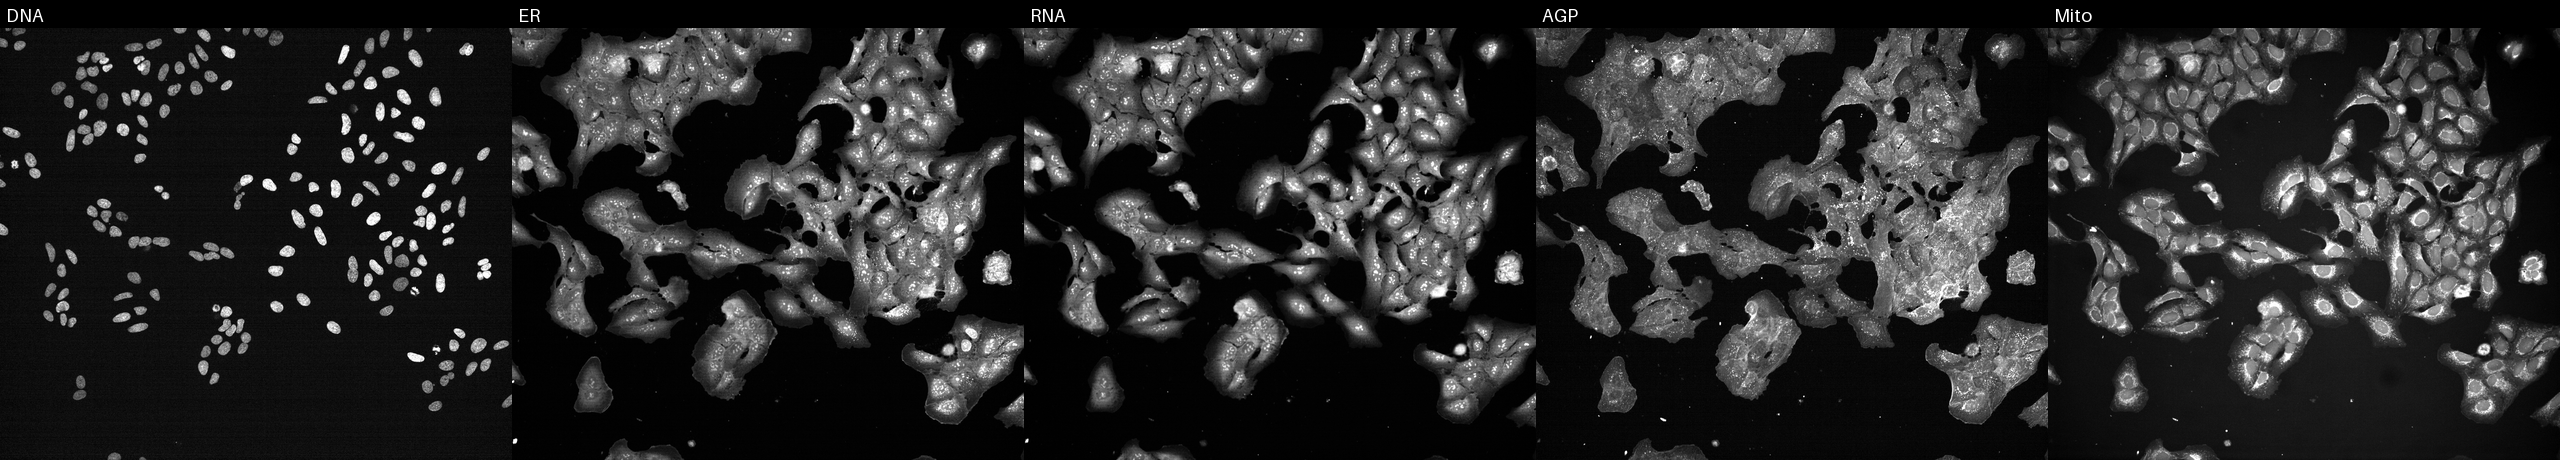
Five-channel Cell Painting image of U2OS cells perturbed with a small-molecule compound (InChIKey DHMTURDWPRKSOA-UHFFFAOYSA-N). From left to right: DNA (nuclei); ER (endoplasmic reticulum); RNA (nucleoli and cytoplasmic RNA); AGP (actin cytoskeleton, Golgi, and plasma membrane); Mito (mitochondria). Source 7, plate CP2-SC1-25, well J03.